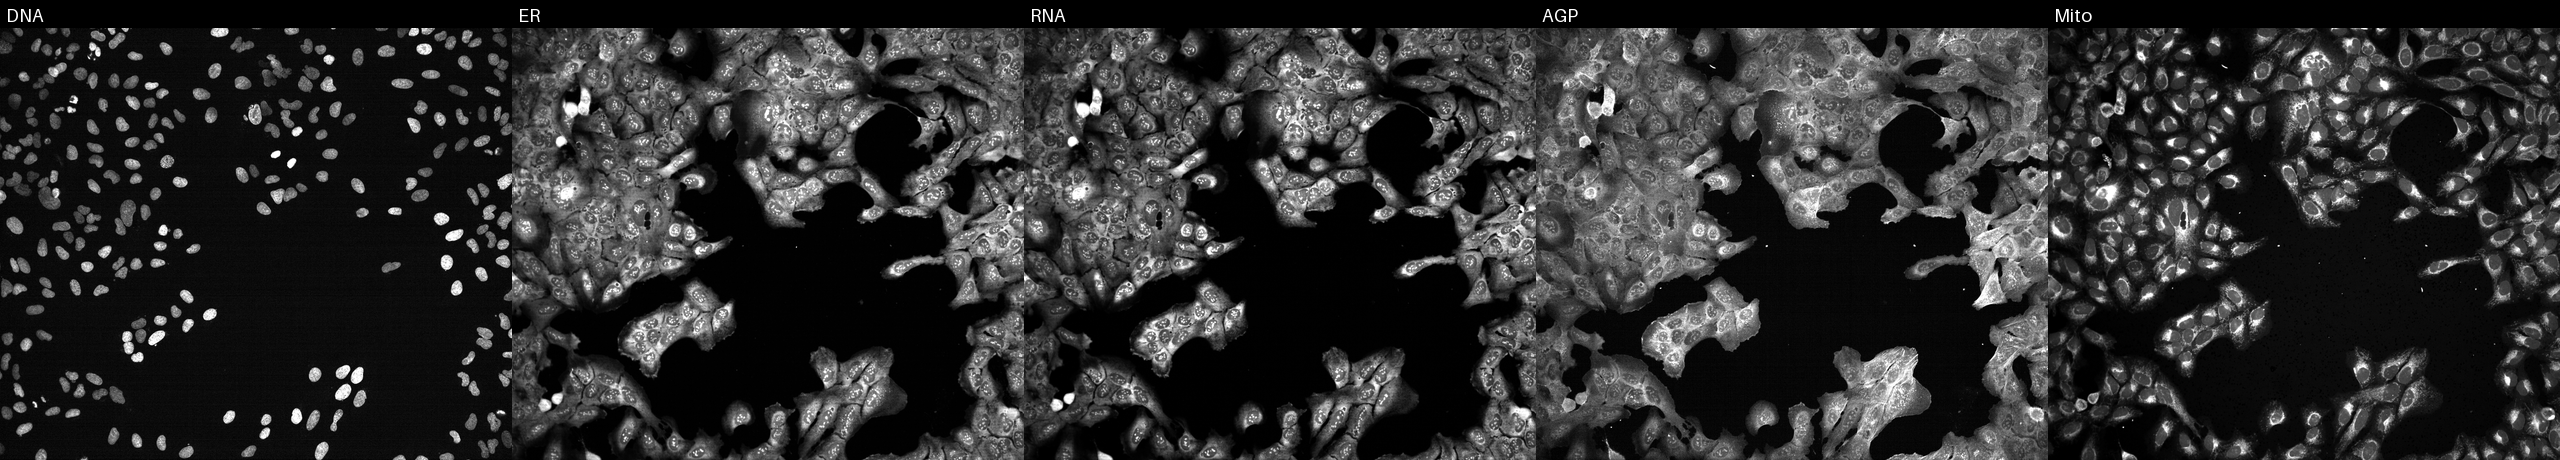
High-content fluorescence microscopy (Cell Painting). Cell line: U2OS. Perturbation: following CRISPR knockout of SMARCB1 (JUMP id JCP2022_806633). Panels show, left to right, Hoechst 33342, concanavalin A, SYTO 14, phalloidin and WGA, MitoTracker. Source 13, plate CP-CC9-R3-02, well D16.